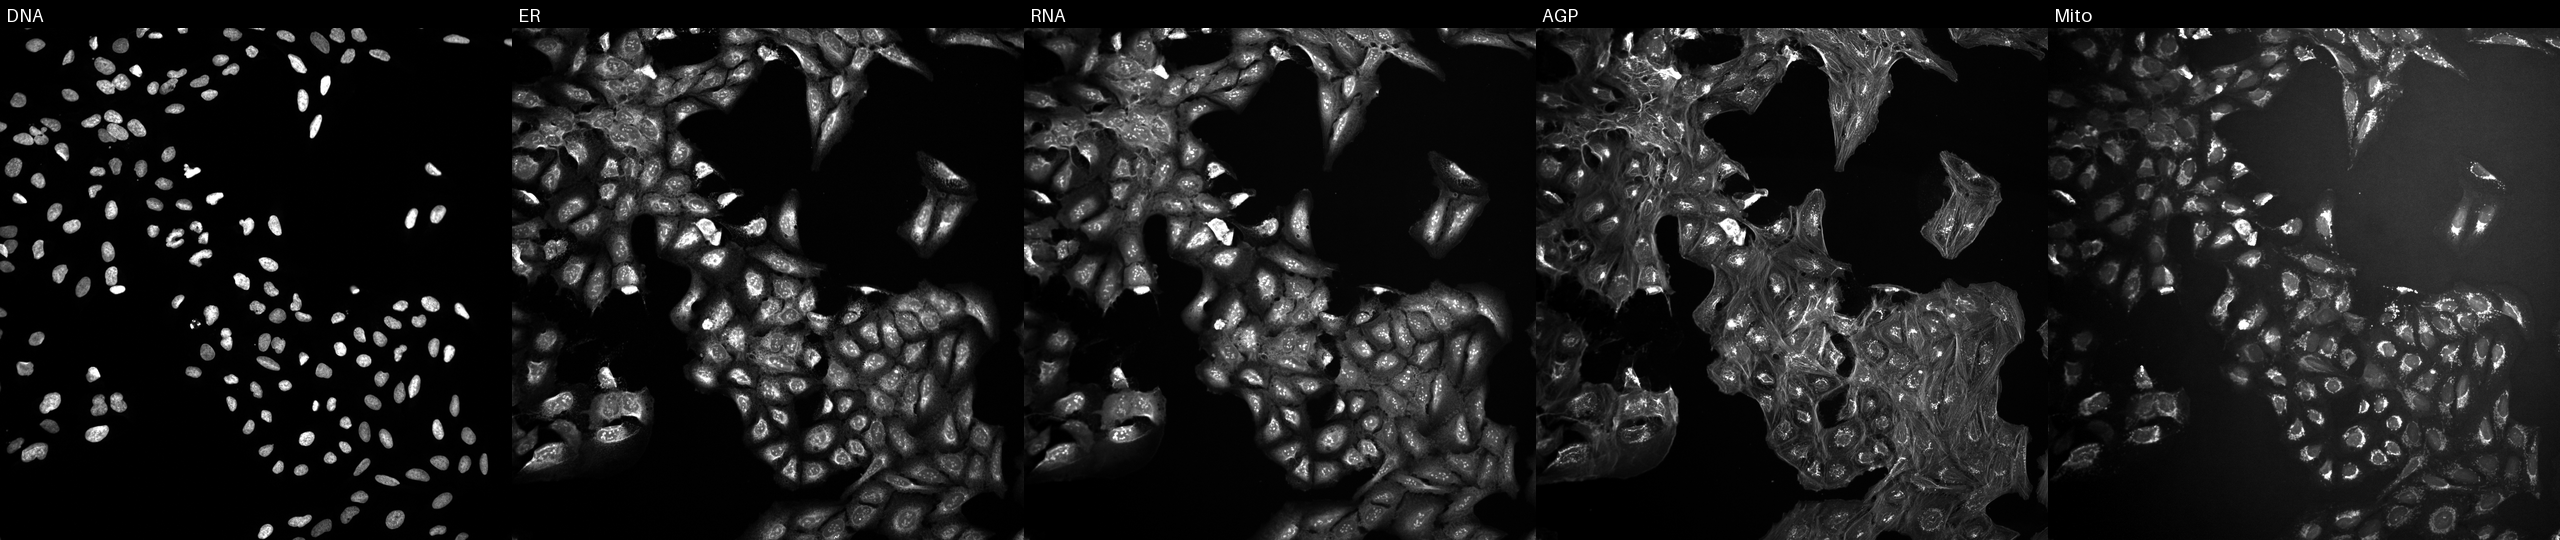
The five panels, left to right, show Hoechst 33342, concanavalin A, SYTO 14, phalloidin and WGA, MitoTracker. U2OS osteosarcoma cells in an empty control well (no perturbation). Cell Painting assay, JUMP-CP dataset. Source 10, plate Dest210531-152324, well I21.